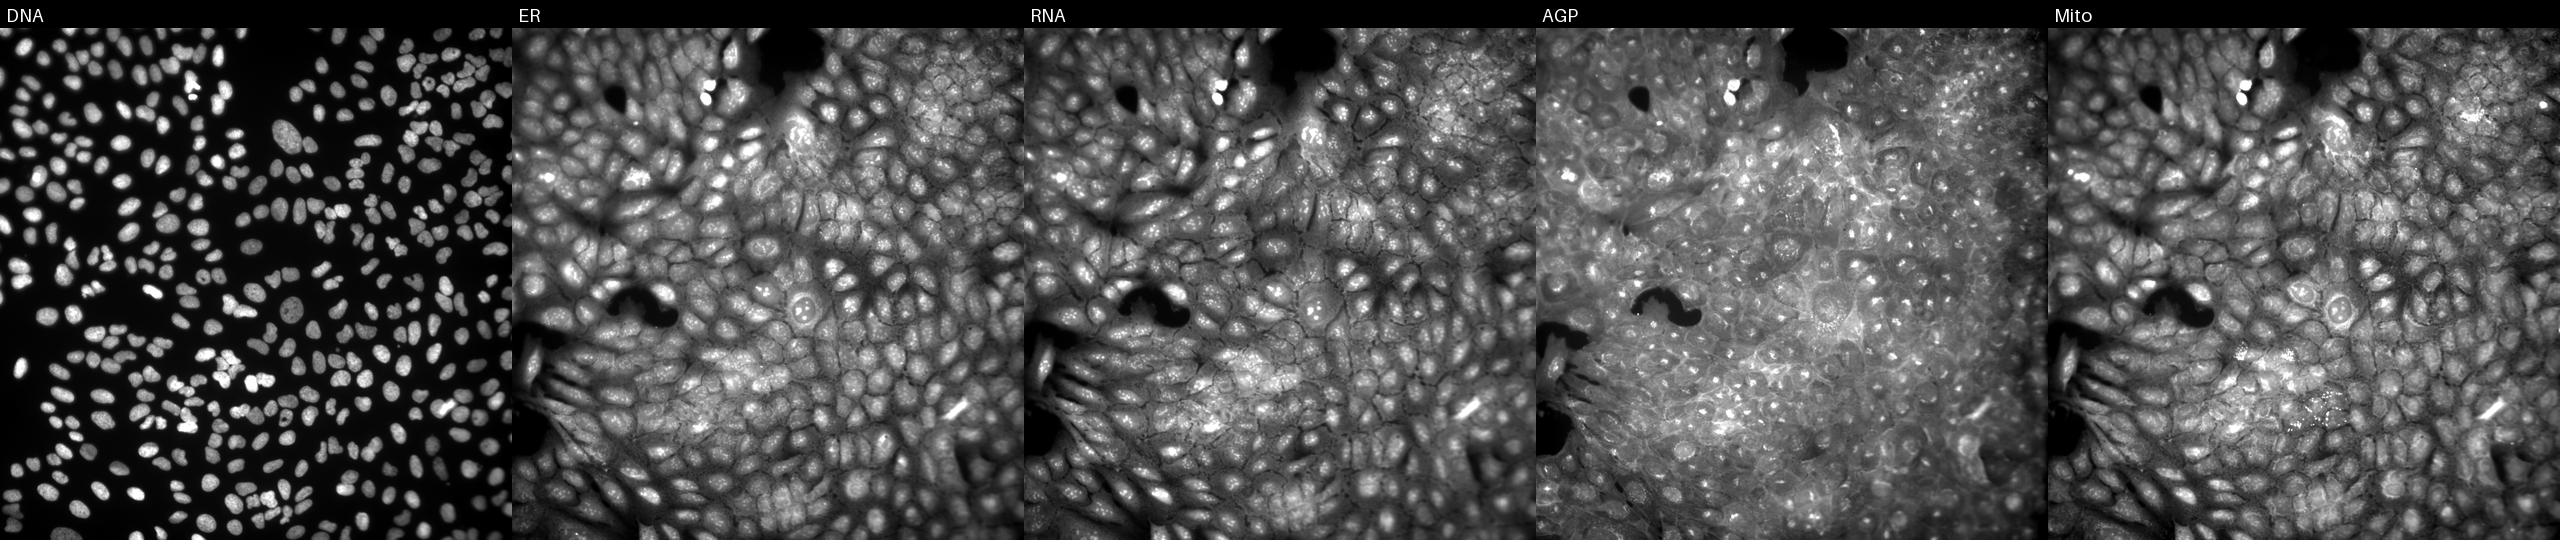
This image strip shows the five Cell Painting channels for a single field of U2OS cells exposed to a small-molecule compound (InChIKey JXFUPKNFRIURPJ-UHFFFAOYSA-N). The five panels, left to right, show DNA, ER, RNA, AGP, and Mito.